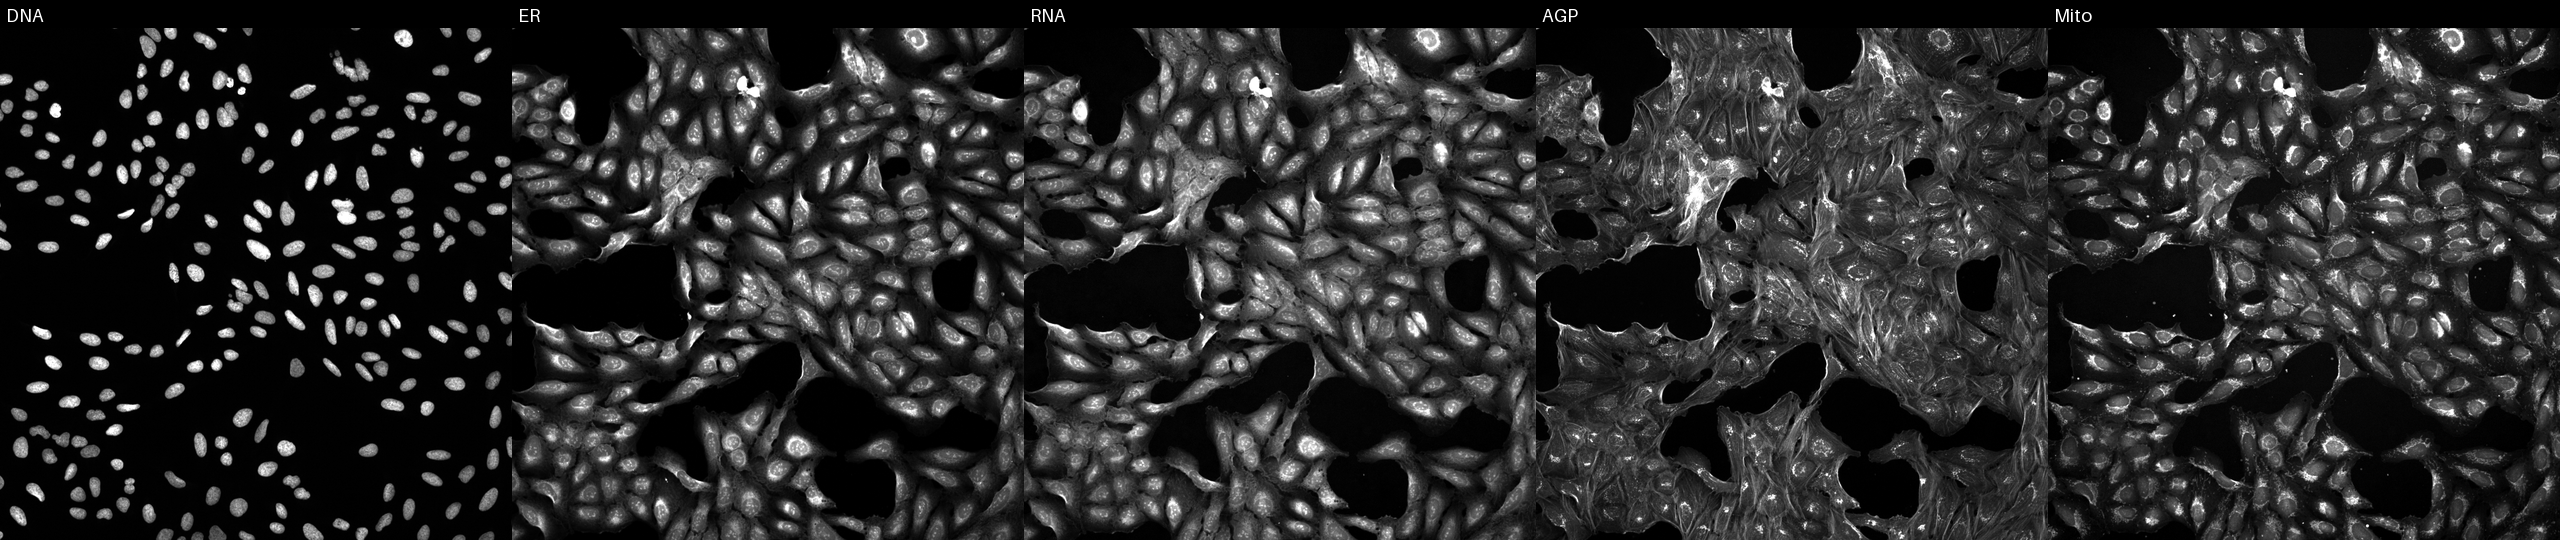
Panels show, left to right, Hoechst 33342, concanavalin A, SYTO 14, phalloidin and WGA, MitoTracker. U2OS osteosarcoma cells exposed to a small-molecule compound (JUMP id JCP2022_047559). Cell Painting assay, JUMP-CP dataset.